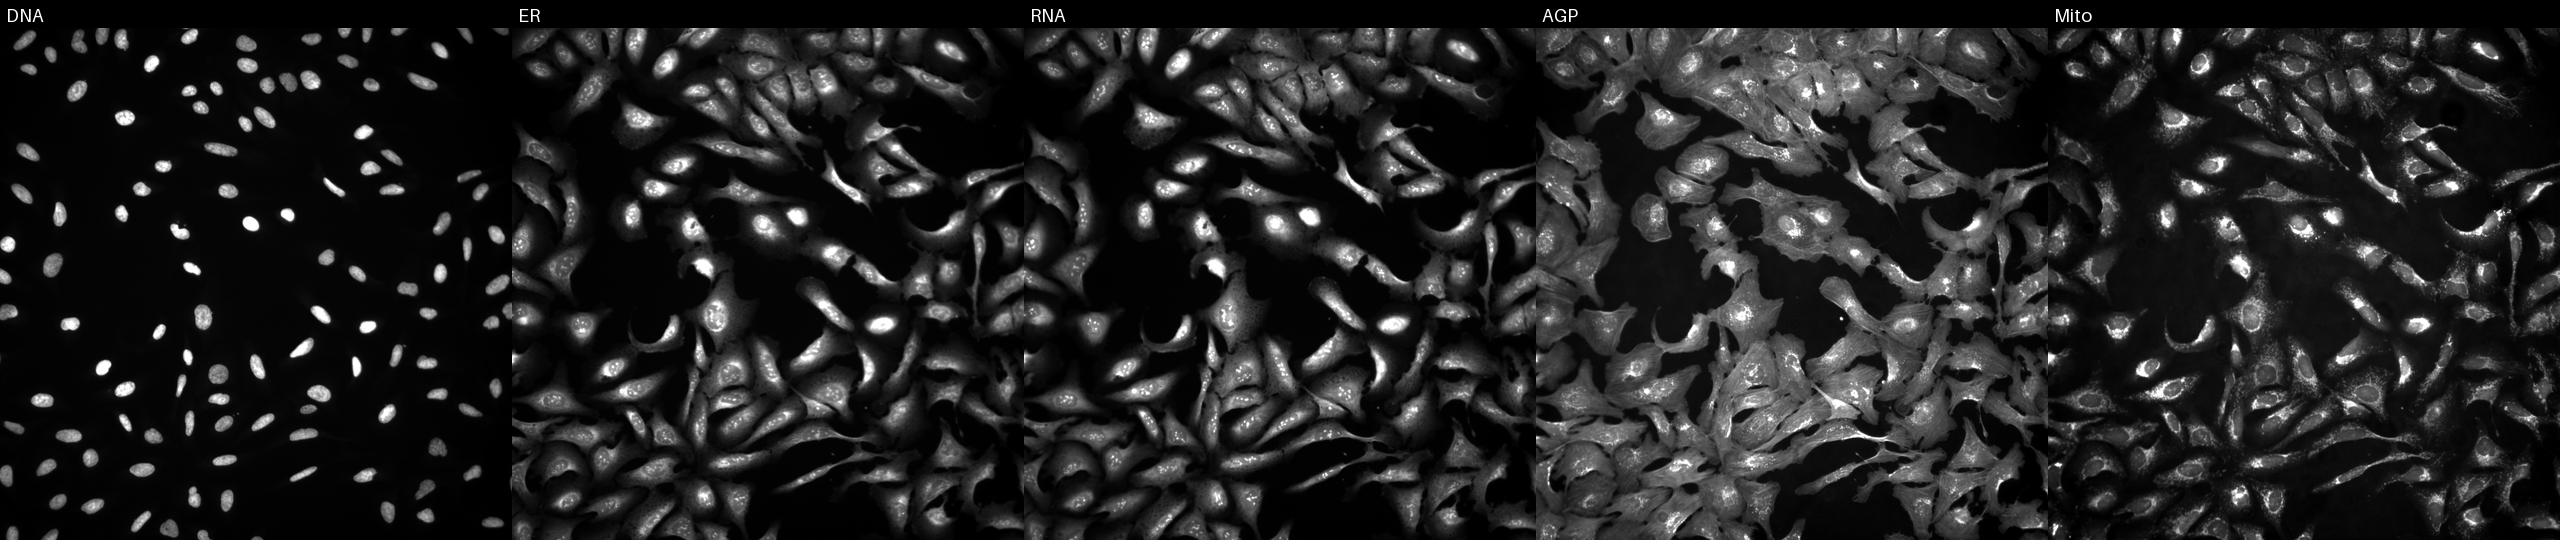
U2OS cells, Cell Painting assay, overexpressing EPHA3 via ORF transduction. Channels (left→right): DNA (nuclei); ER (endoplasmic reticulum); RNA (nucleoli and cytoplasmic RNA); AGP (actin cytoskeleton, Golgi, and plasma membrane); Mito (mitochondria). Each panel is percentile-stretched 16-bit fluorescence. Source 4, plate BR00123945, well I20.